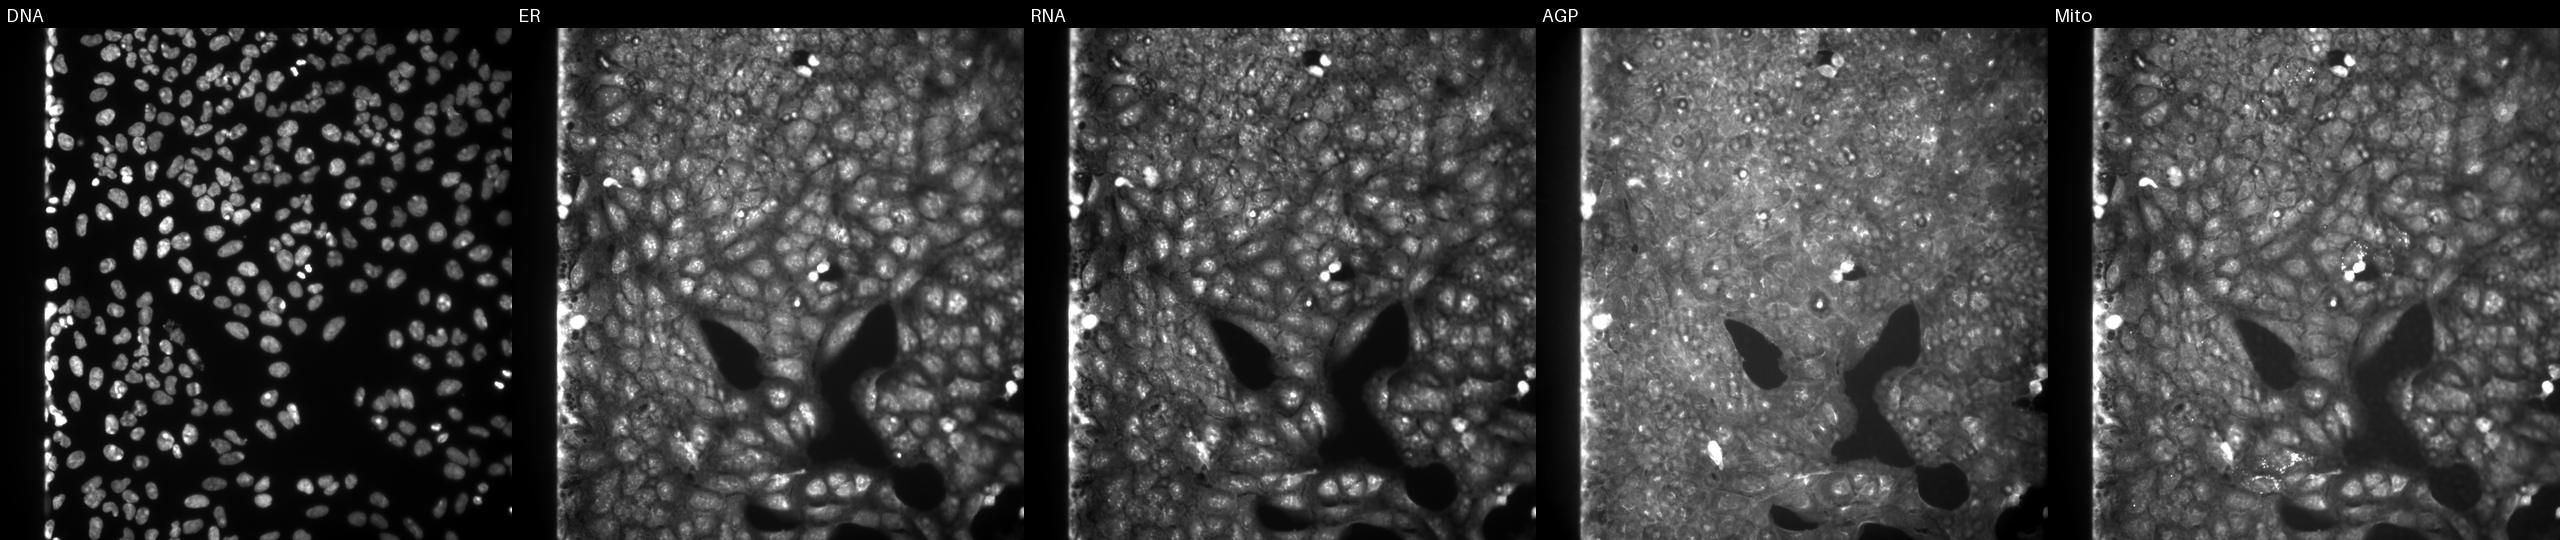
Five-channel Cell Painting image of U2OS cells perturbed with a small-molecule compound (InChIKey CHWRYUOMIVSJFC-UHFFFAOYSA-N) (JUMP id JCP2022_011247). From left to right: DNA, ER, RNA, AGP, and Mito.